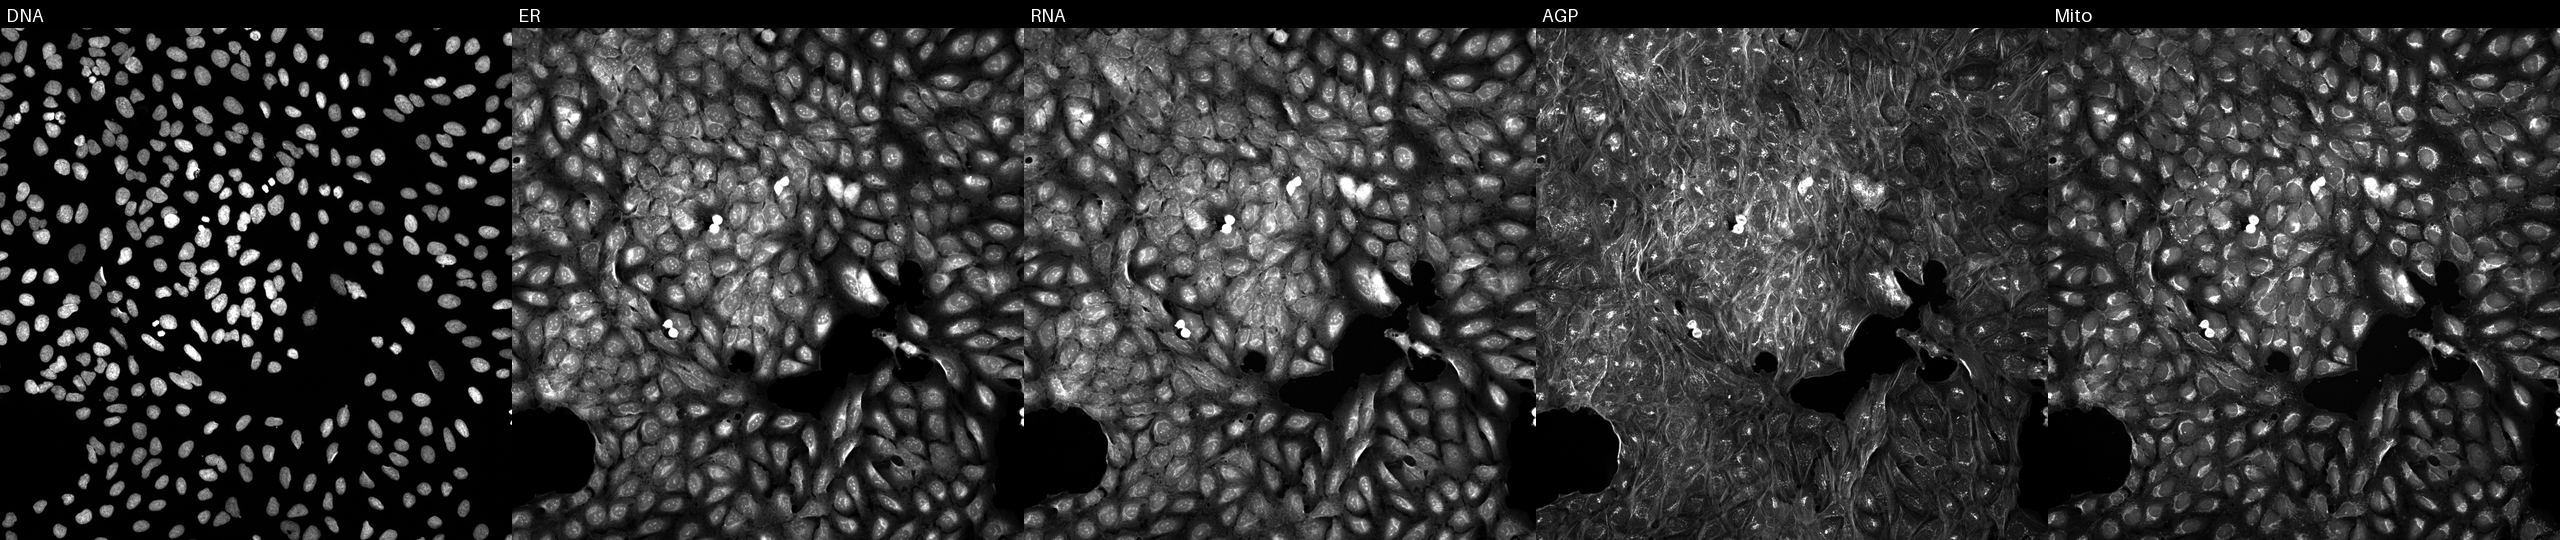
Panels show, left to right, DNA (nuclei); ER (endoplasmic reticulum); RNA (nucleoli and cytoplasmic RNA); AGP (actin cytoskeleton, Golgi, and plasma membrane); Mito (mitochondria). U2OS osteosarcoma cells treated with a small-molecule compound (JUMP id JCP2022_053561). Cell Painting assay, JUMP-CP dataset.